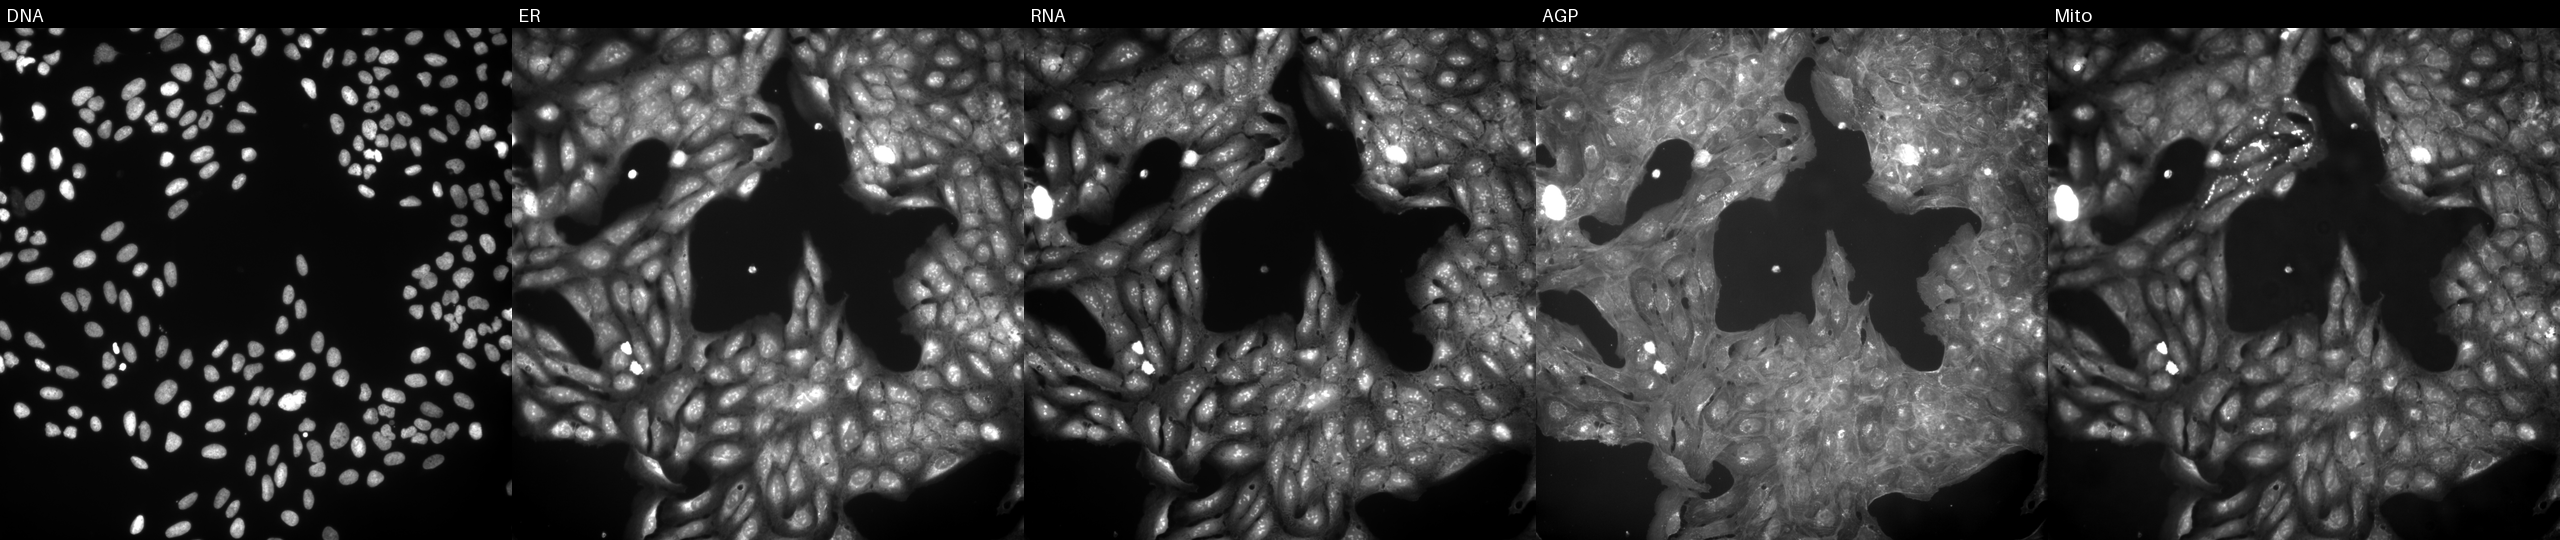
Panels show, left to right, Hoechst 33342, concanavalin A, SYTO 14, phalloidin and WGA, MitoTracker. U2OS osteosarcoma cells treated with a small-molecule compound (InChIKey QVHCHTNCTBYPLL-UHFFFAOYSA-N) (JUMP id JCP2022_076105). Cell Painting assay, JUMP-CP dataset. Source 9, plate GR00003381, well C31.